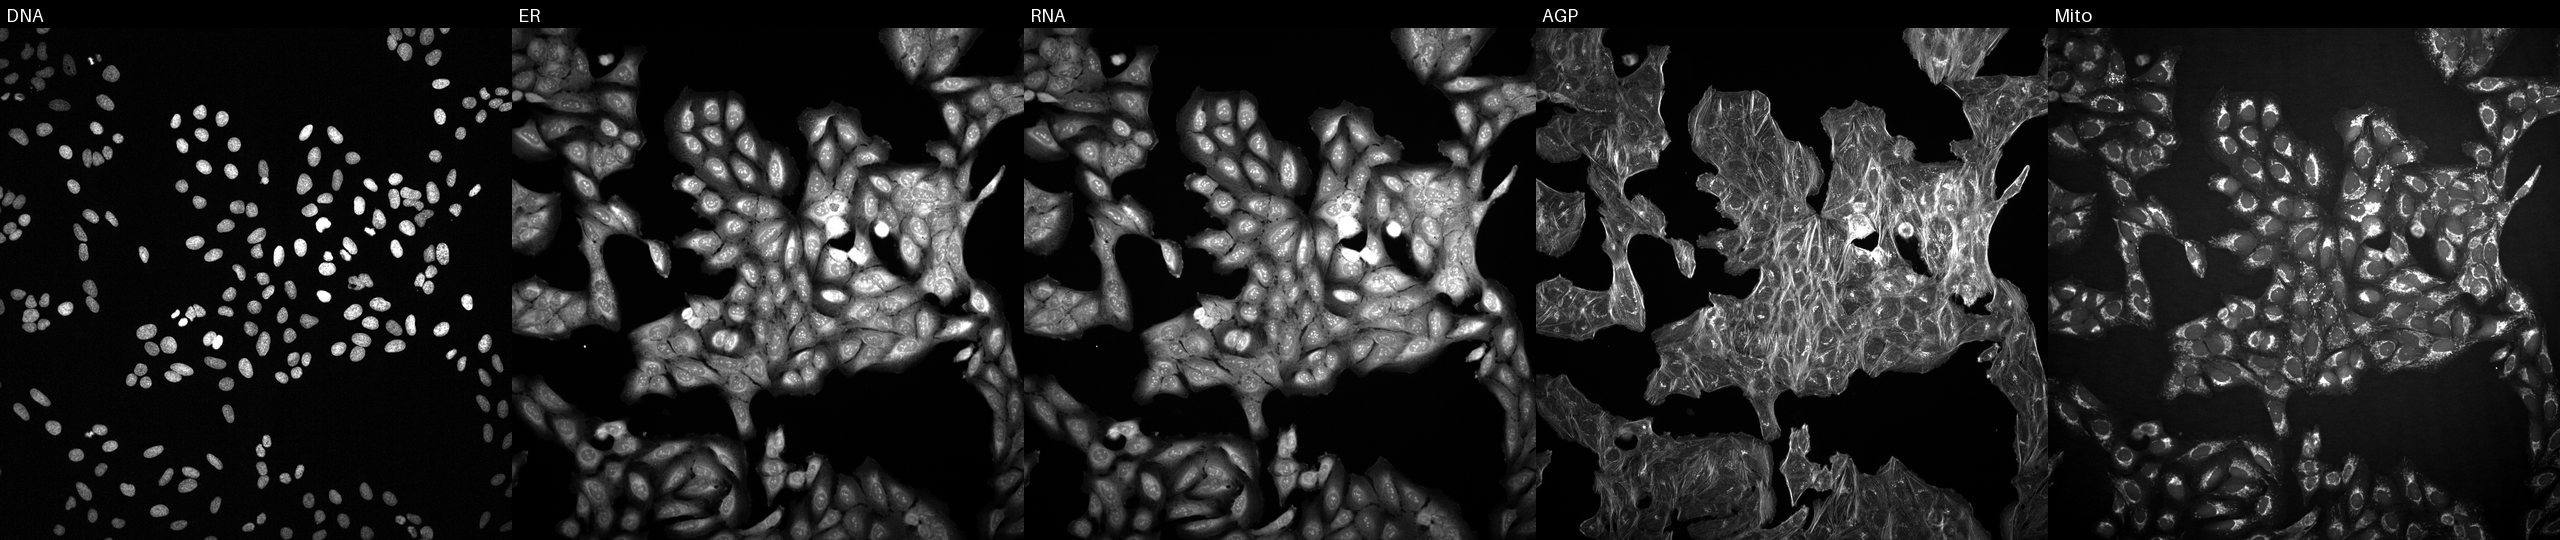
U2OS cells, Cell Painting assay, perturbed with a small-molecule compound (InChIKey BURWKCGARQIDHY-UHFFFAOYSA-N). From left to right: Hoechst 33342, concanavalin A, SYTO 14, phalloidin and WGA, MitoTracker. Each panel is percentile-stretched 16-bit fluorescence. Source 2, plate 1053601756, well I06.